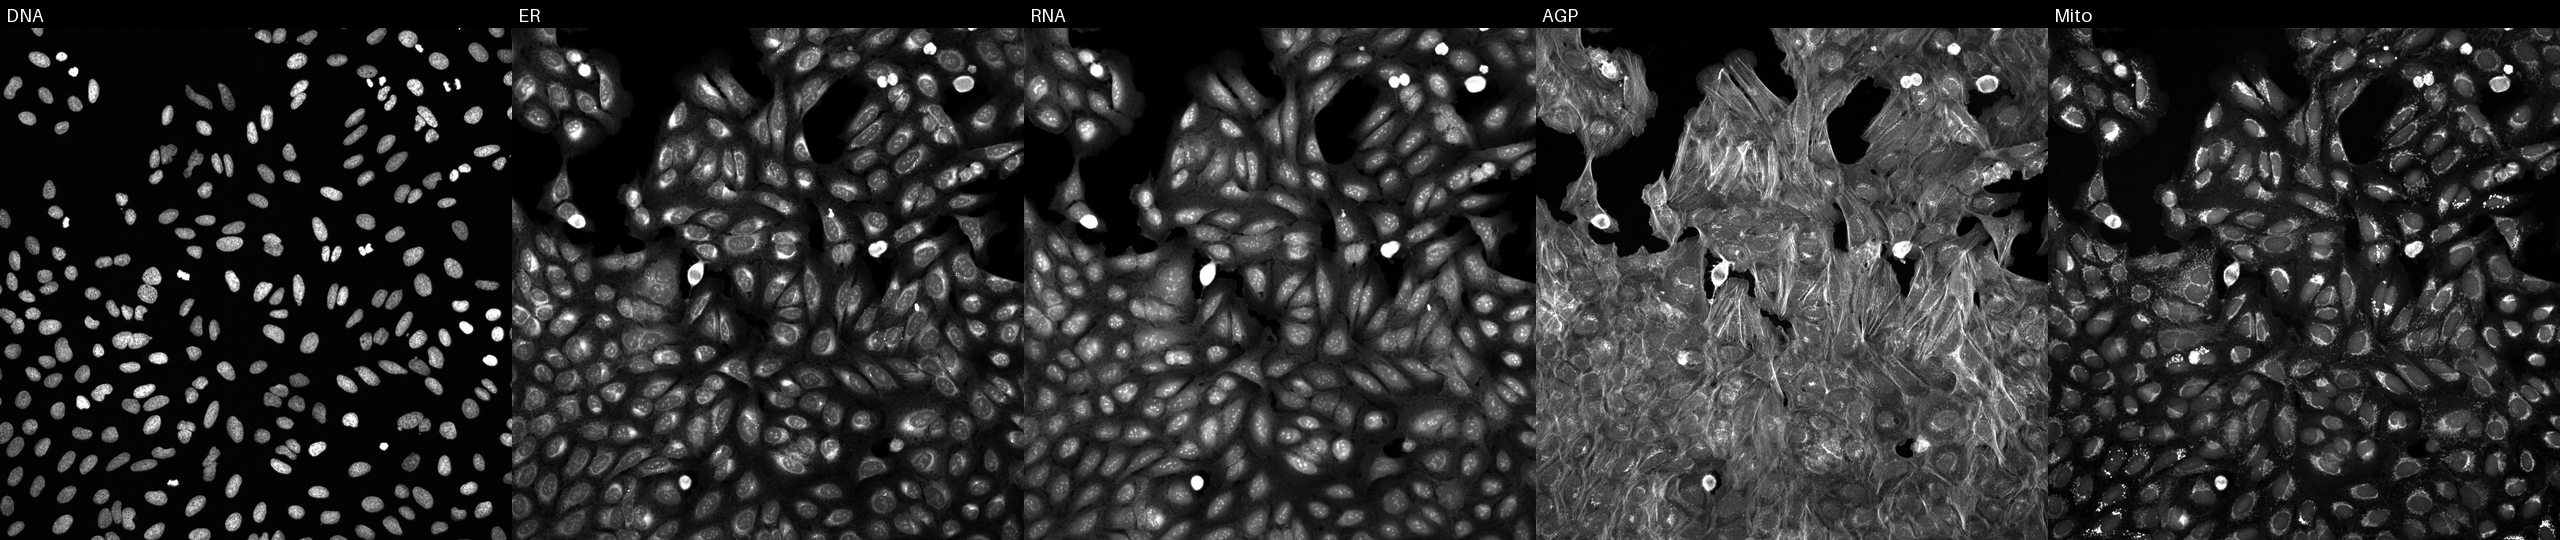
Five-channel Cell Painting image of U2OS cells perturbed with a small-molecule compound (JUMP id JCP2022_113600). Panels show, left to right, DNA, ER, RNA, AGP, and Mito. Source 6, plate 110000294901, well A24.